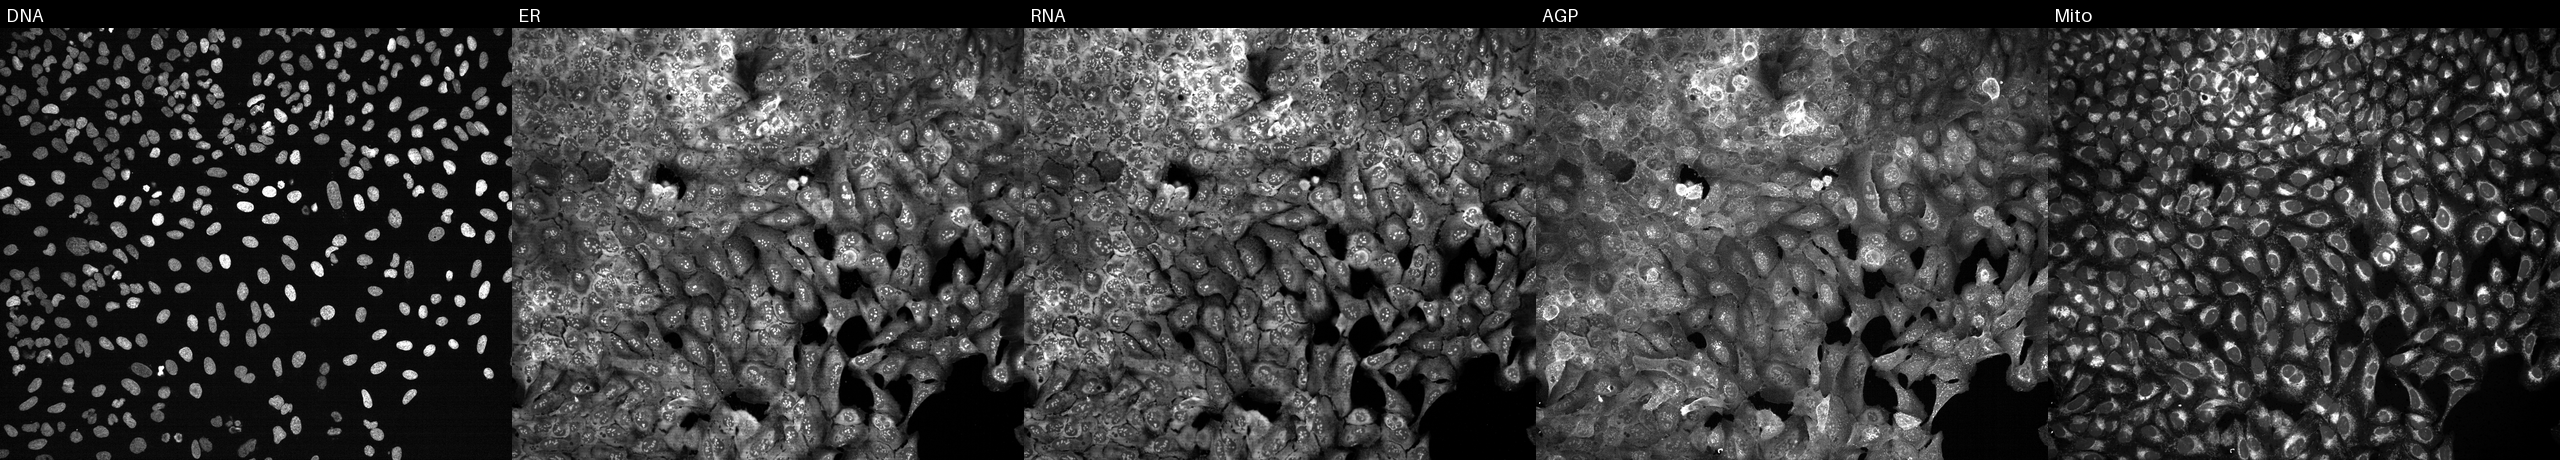
High-content fluorescence microscopy (Cell Painting). Cell line: U2OS. Perturbation: with RDH13 knocked out by CRISPR (JUMP id JCP2022_805887). Panels show, left to right, DNA, ER, RNA, AGP, and Mito.